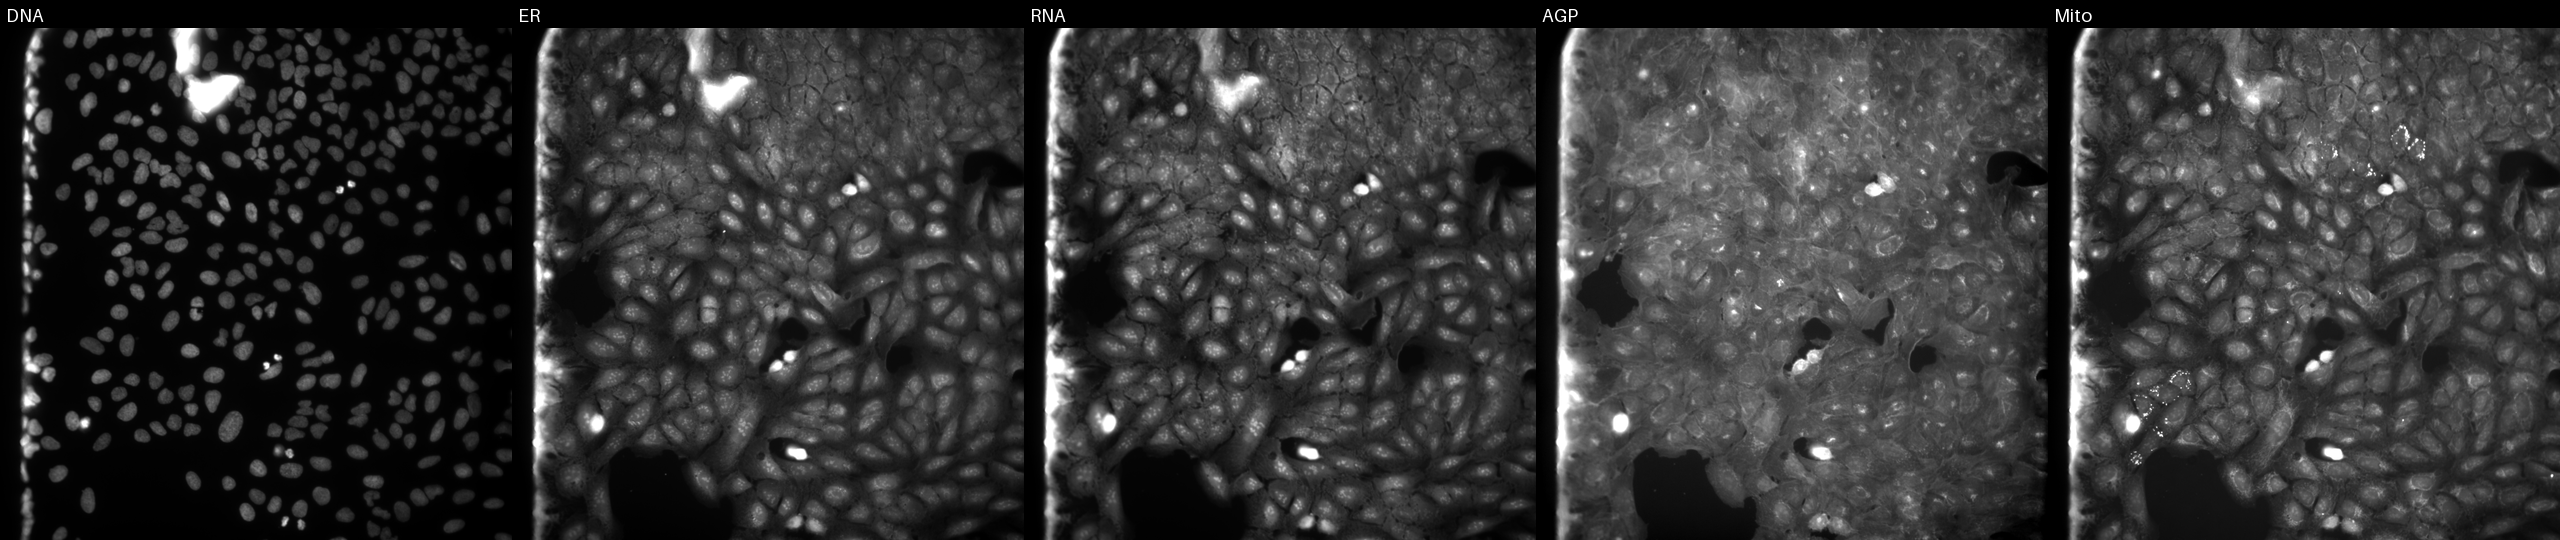
The five panels, left to right, show Hoechst 33342, concanavalin A, SYTO 14, phalloidin and WGA, MitoTracker. U2OS osteosarcoma cells exposed to DMSO alone as a negative control (JUMP id JCP2022_033924). Cell Painting assay, JUMP-CP dataset. Source 9, plate GR00003382, well M02.